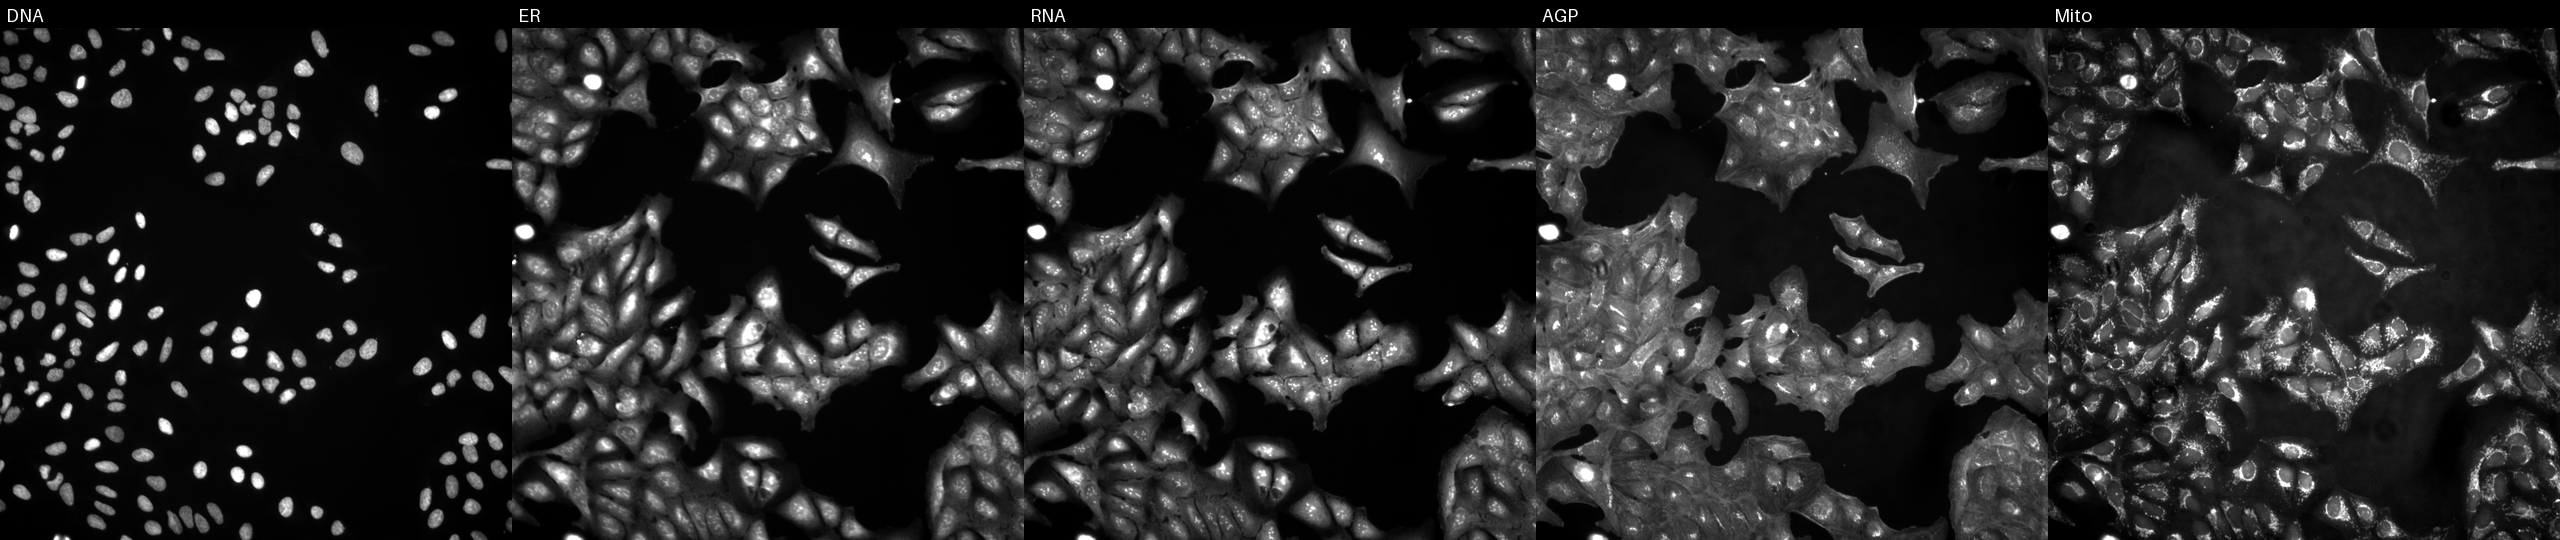
U2OS cells, Cell Painting assay, untreated (empty-well control). The five panels, left to right, show DNA (nuclei); ER (endoplasmic reticulum); RNA (nucleoli and cytoplasmic RNA); AGP (actin cytoskeleton, Golgi, and plasma membrane); Mito (mitochondria). Each panel is percentile-stretched 16-bit fluorescence. Source 4, plate BR00123946, well N04.